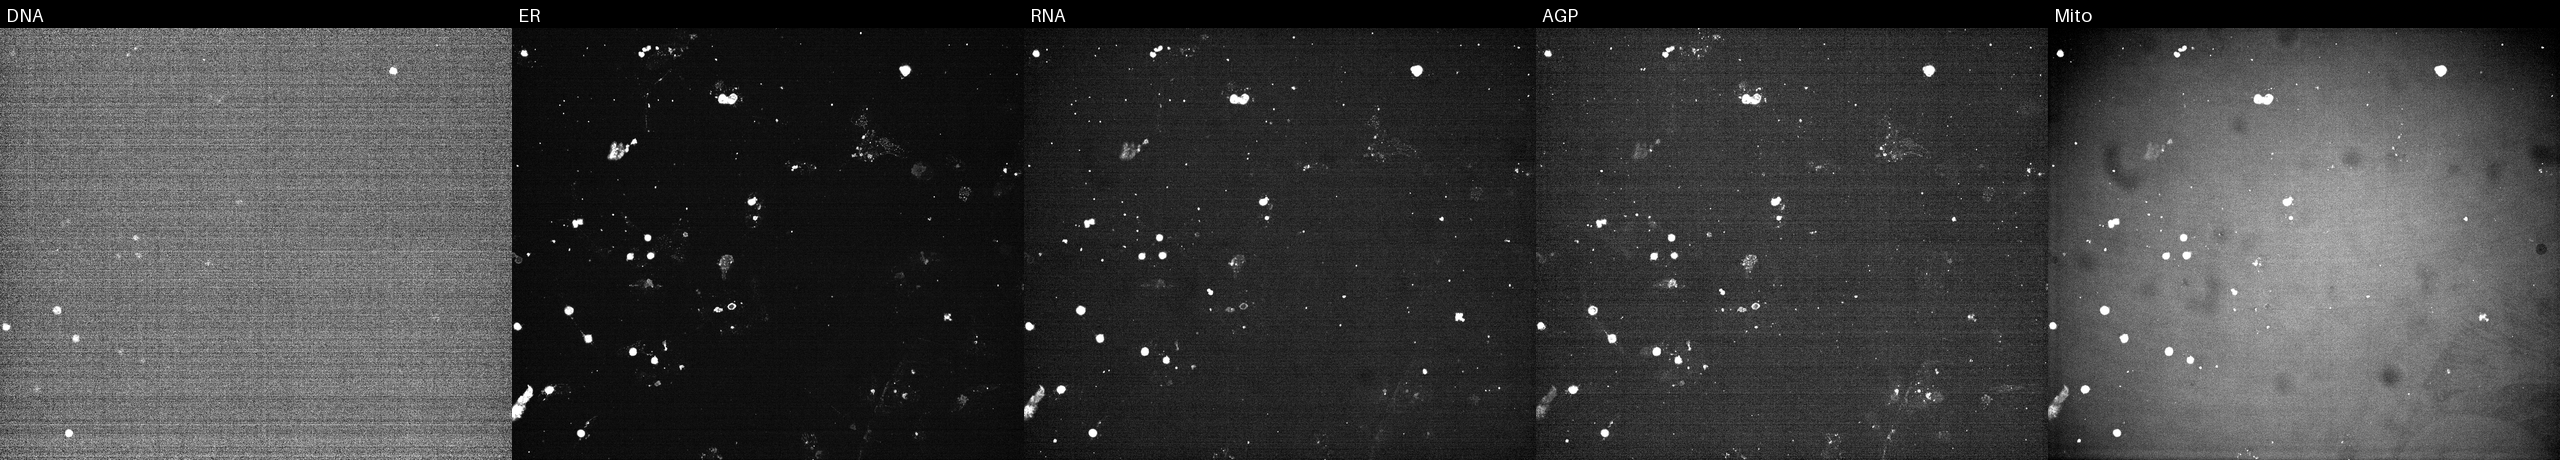
This image strip shows the five Cell Painting channels for a single field of U2OS cells perturbed with a small-molecule compound (InChIKey LSFLAQVDISHMNB-UHFFFAOYSA-N) [SMILES: N=c1[nH]cnc2c1c(-c1cccc(OCc3ccccc3)c1)cn2C1CC(CN2CCCC2)C1]. Panels show, left to right, DNA (nuclei); ER (endoplasmic reticulum); RNA (nucleoli and cytoplasmic RNA); AGP (actin cytoskeleton, Golgi, and plasma membrane); Mito (mitochondria). Source 7, plate CP2-SC1-25, well H14.